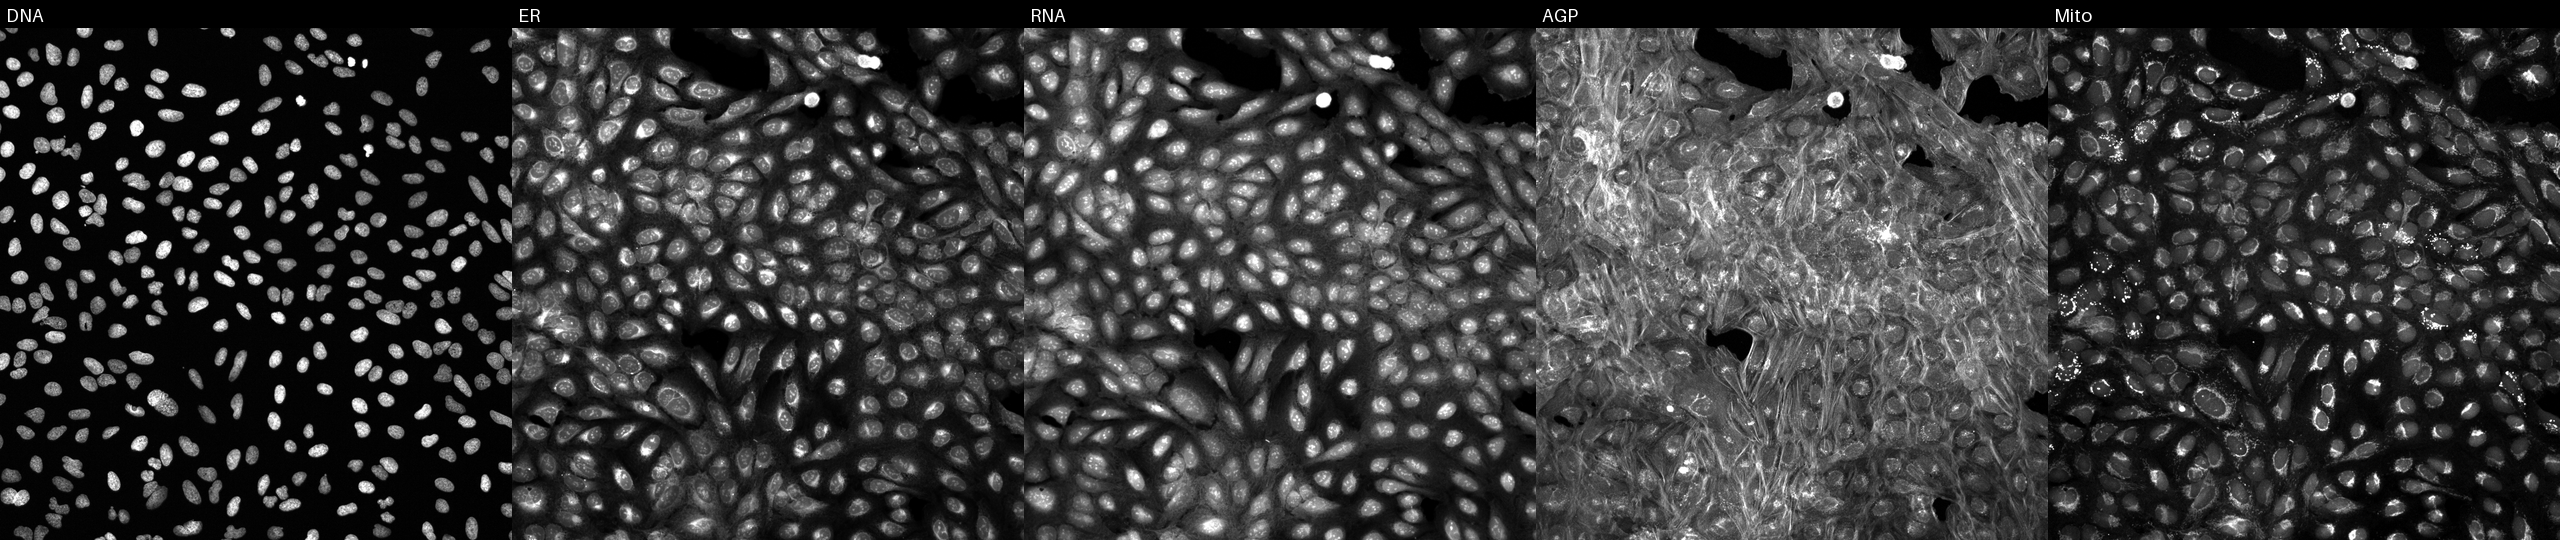
High-content fluorescence microscopy (Cell Painting). Cell line: U2OS. Perturbation: perturbed with a small-molecule compound. Panels show, left to right, DNA, ER, RNA, AGP, and Mito. Source 6, plate 110000294901, well C07.